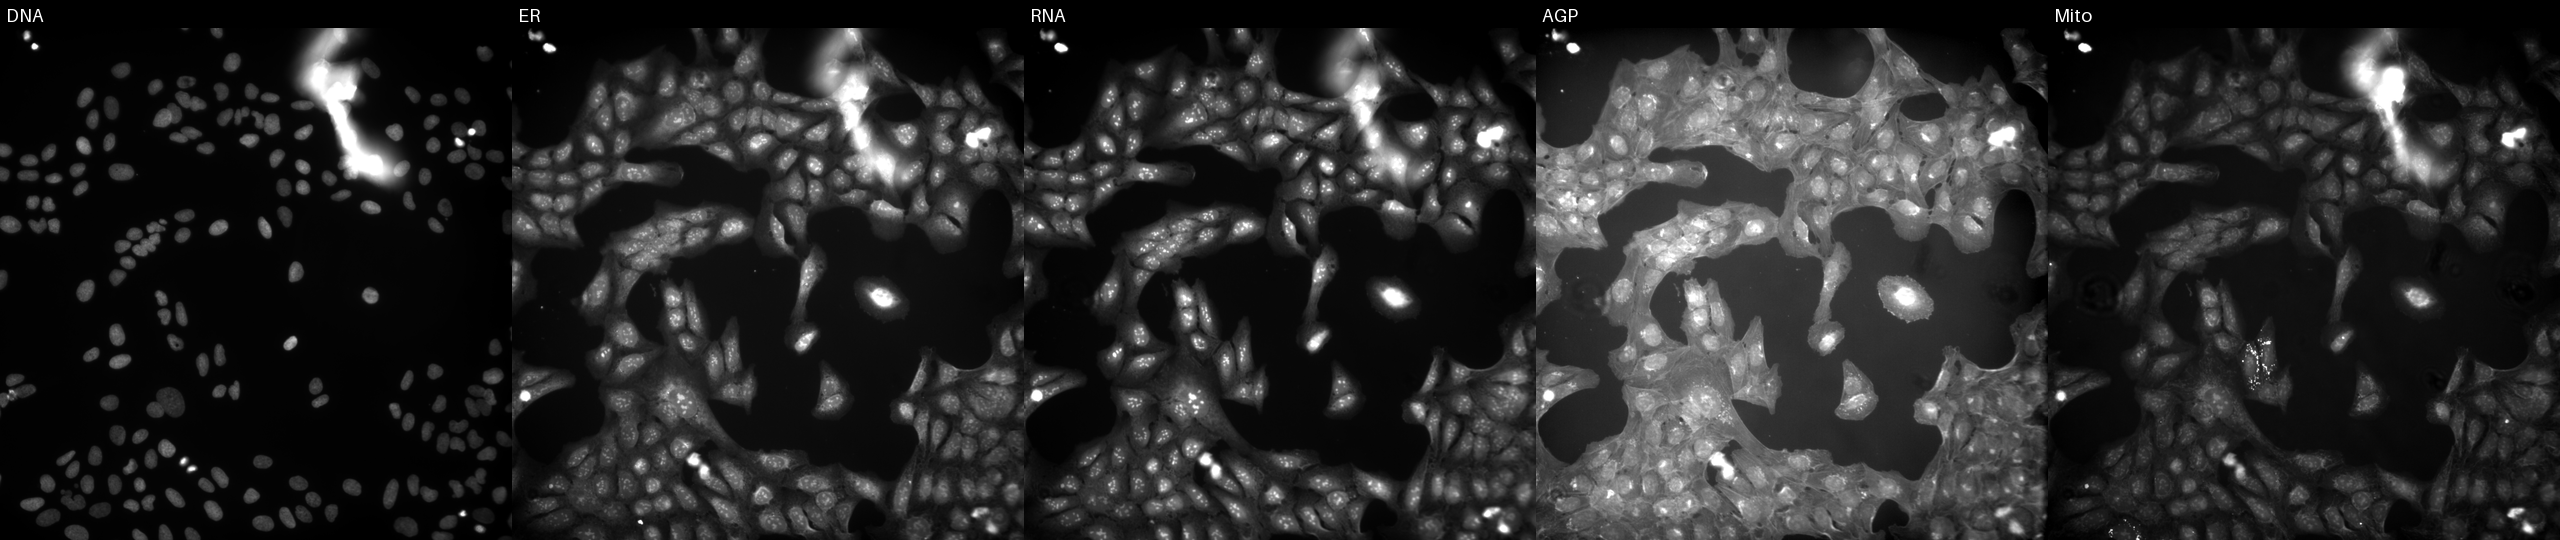
The five panels, left to right, show DNA (nuclei); ER (endoplasmic reticulum); RNA (nucleoli and cytoplasmic RNA); AGP (actin cytoskeleton, Golgi, and plasma membrane); Mito (mitochondria). U2OS osteosarcoma cells exposed to the positive-control compound TC-S-7004 (JUMP id JCP2022_012818). Cell Painting assay, JUMP-CP dataset.